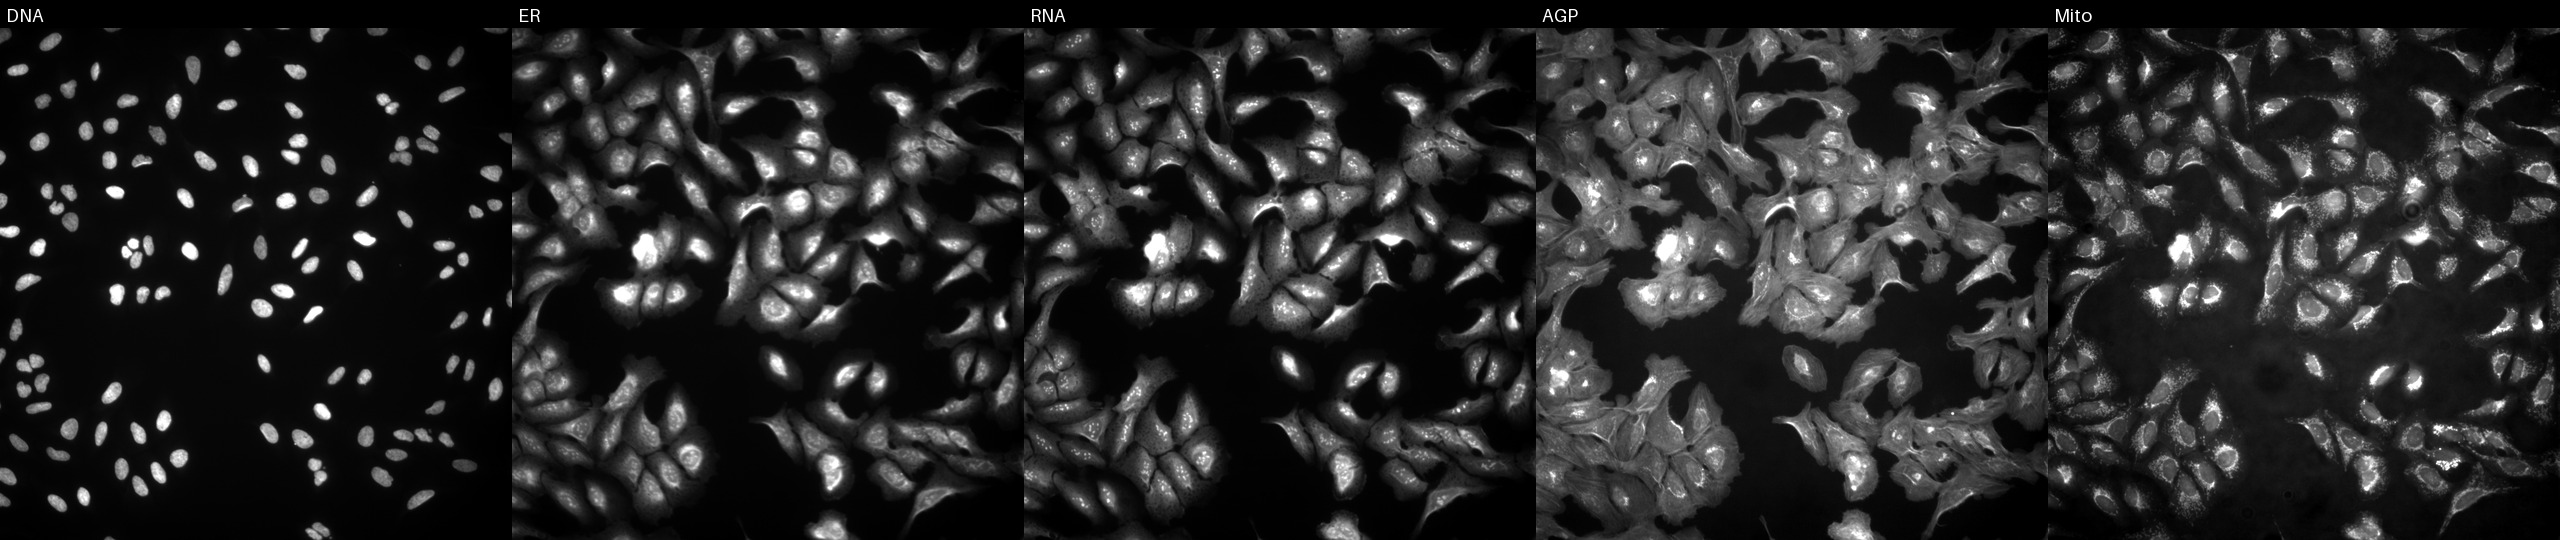
Five-channel Cell Painting image of U2OS cells overexpressing PRM1 via ORF transduction. The five panels, left to right, show Hoechst 33342, concanavalin A, SYTO 14, phalloidin and WGA, MitoTracker.